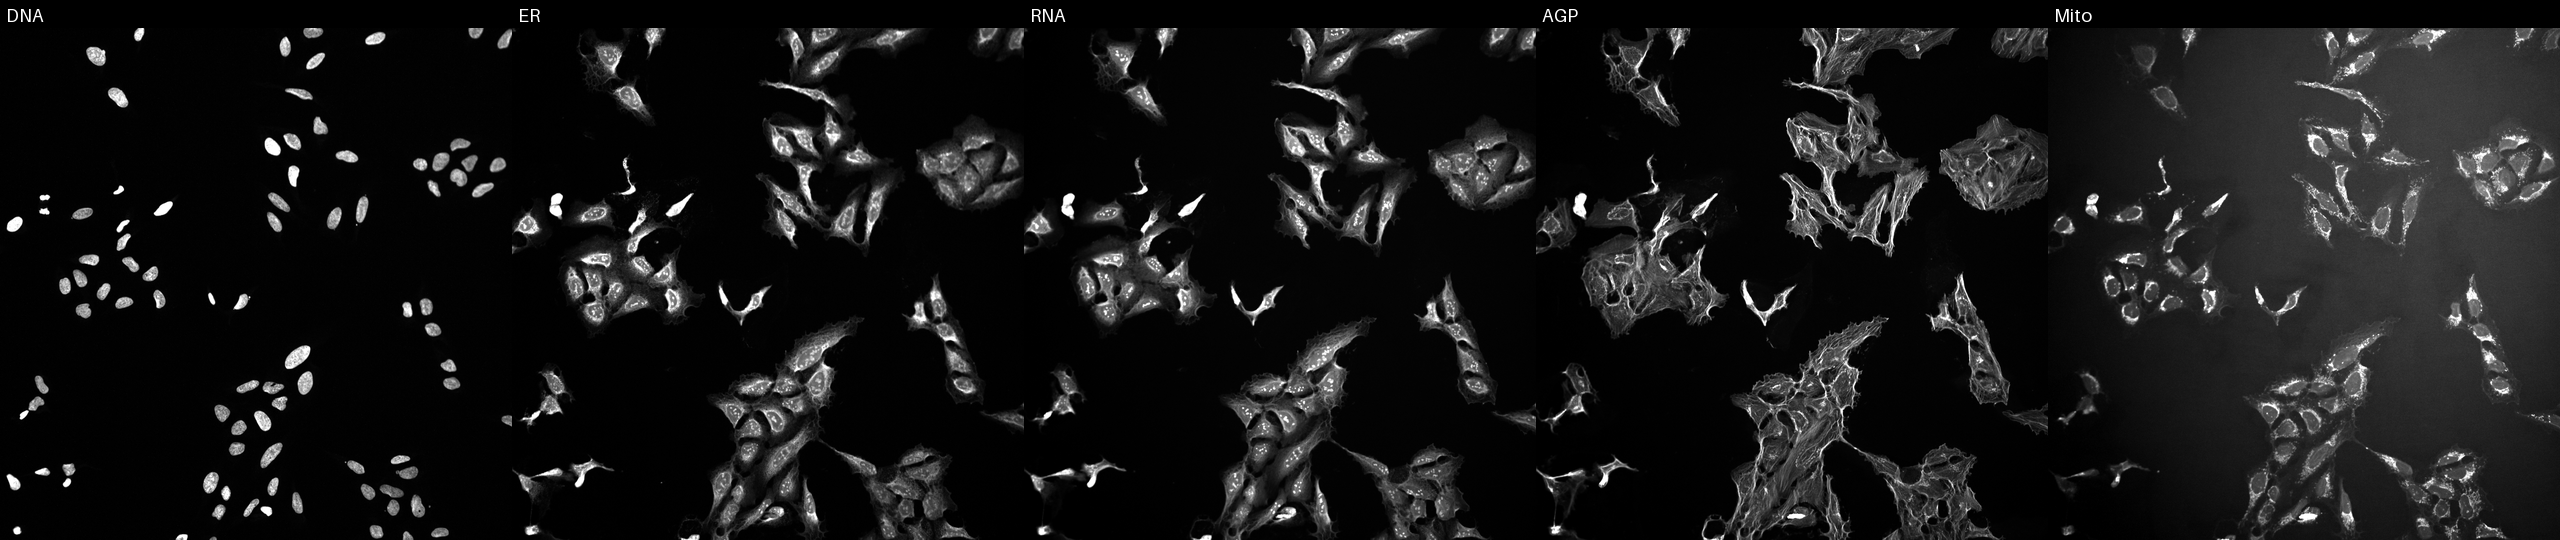
This image strip shows the five Cell Painting channels for a single field of U2OS cells treated with a small-molecule compound (InChIKey NUKYPUAOHBNCPY-UHFFFAOYSA-N). From left to right: DNA (nuclei); ER (endoplasmic reticulum); RNA (nucleoli and cytoplasmic RNA); AGP (actin cytoskeleton, Golgi, and plasma membrane); Mito (mitochondria).